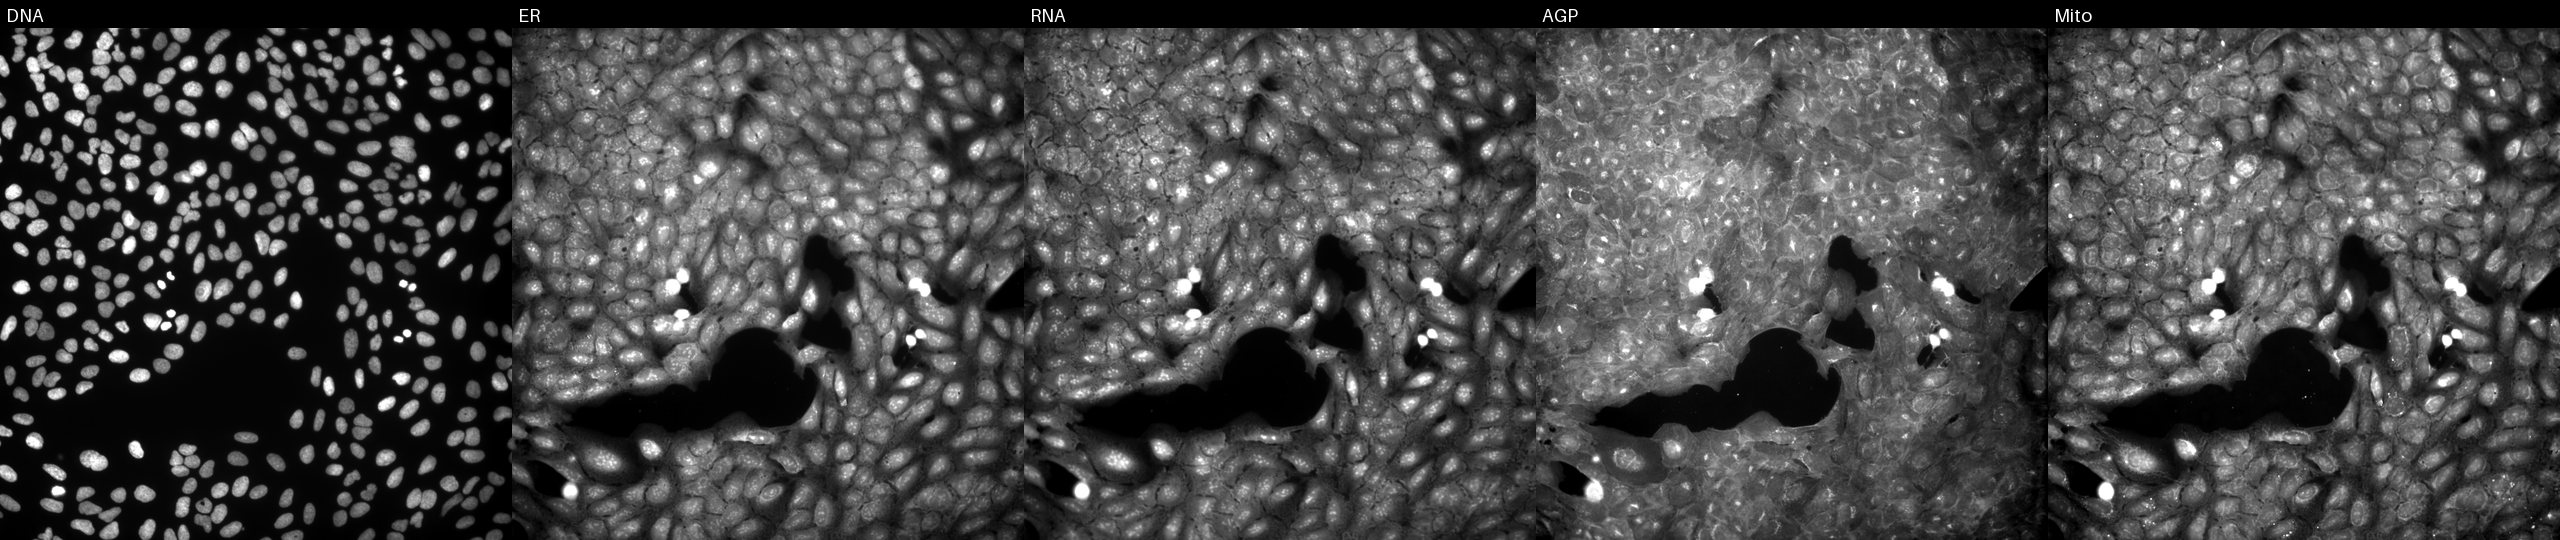
Five-channel Cell Painting image of U2OS cells perturbed with a small-molecule compound (InChIKey WVQSUZHTTPJWBH-UHFFFAOYSA-N) [SMILES: O=C1CN(C(=O)c2ccccc2[N+](=O)[O-])C(c2ccccc2)c2cc(Br)ccc2N1]. From left to right: DNA (nuclei); ER (endoplasmic reticulum); RNA (nucleoli and cytoplasmic RNA); AGP (actin cytoskeleton, Golgi, and plasma membrane); Mito (mitochondria).